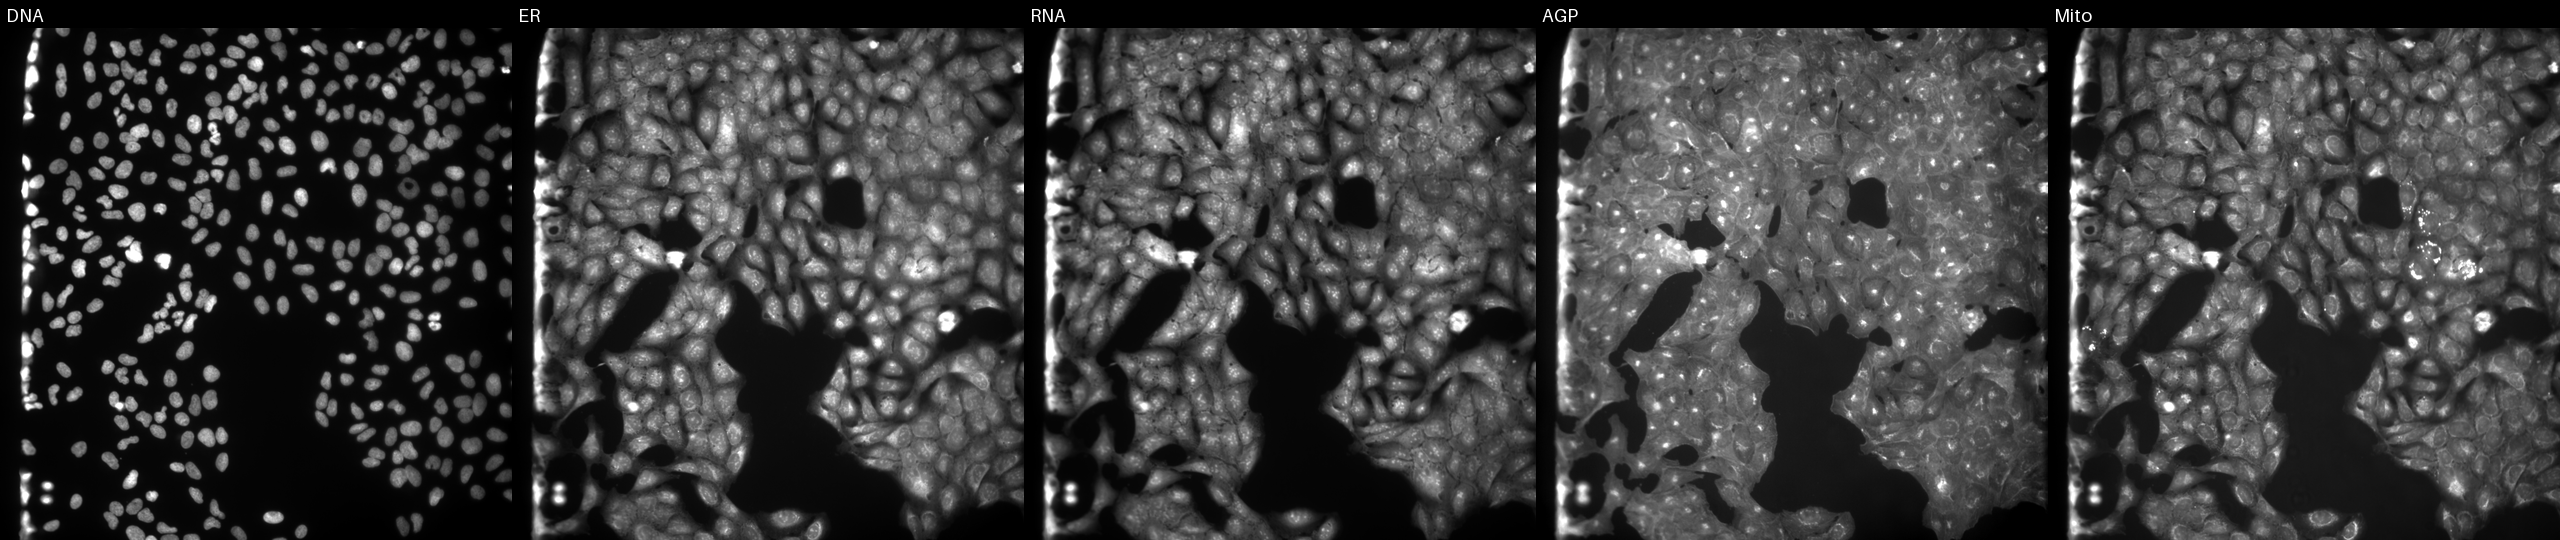
Panels show, left to right, Hoechst 33342, concanavalin A, SYTO 14, phalloidin and WGA, MitoTracker. U2OS osteosarcoma cells treated with NVS-PAK1-1 (positive-control compound). Cell Painting assay, JUMP-CP dataset. Source 9, plate GR00003382, well N01.